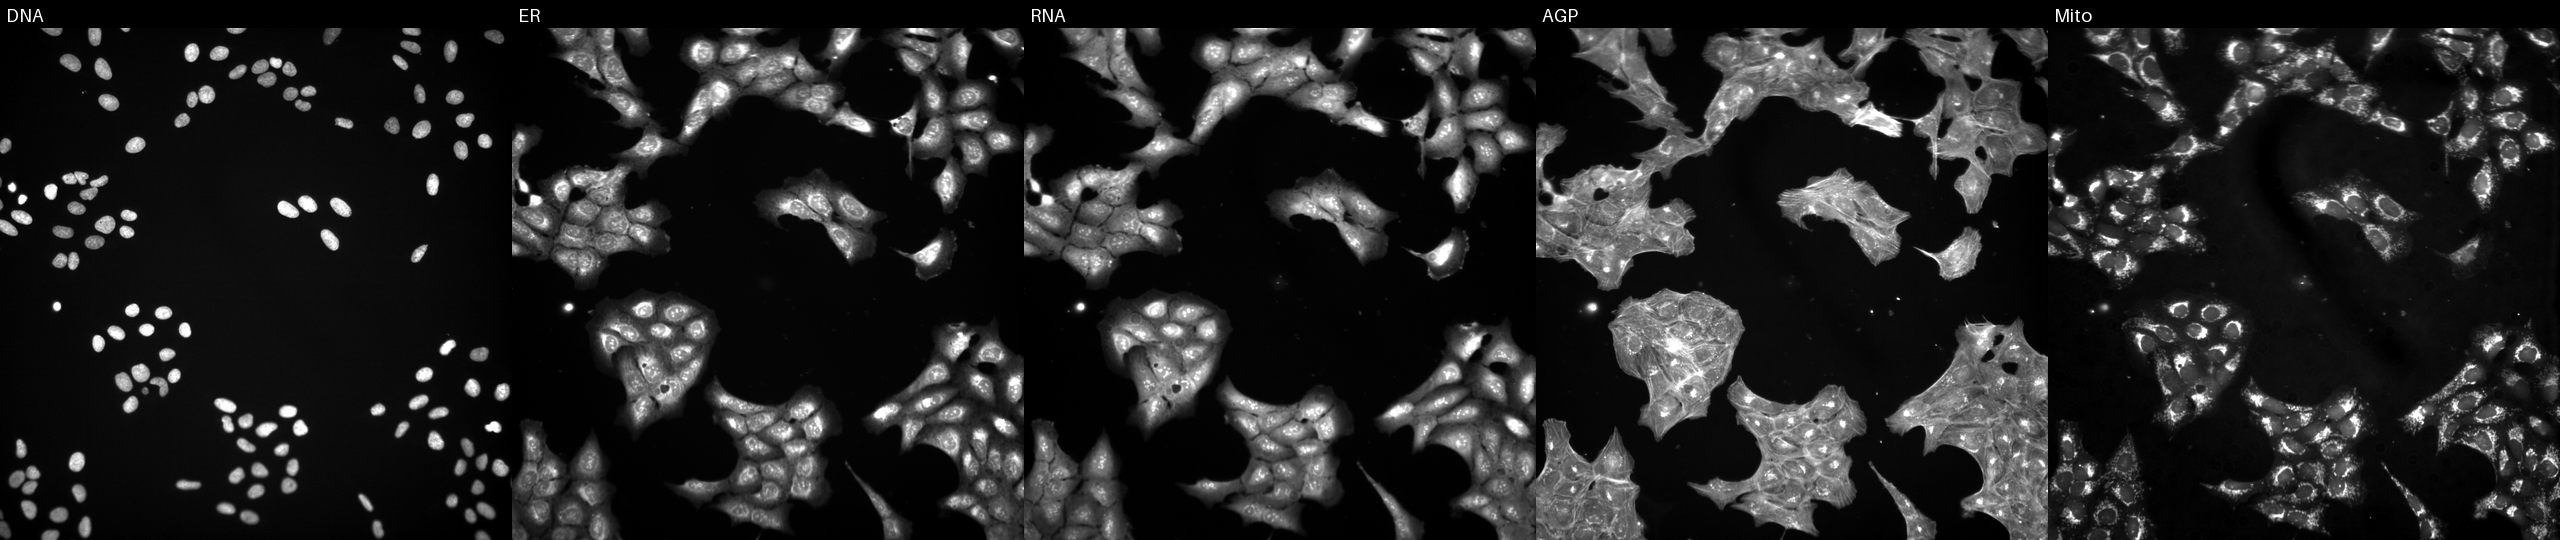
This image strip shows the five Cell Painting channels for a single field of U2OS cells exposed to a small-molecule compound (InChIKey HSUGRBWQSSZJOP-UHFFFAOYSA-N) (JUMP id JCP2022_032357). The five panels, left to right, show DNA (nuclei); ER (endoplasmic reticulum); RNA (nucleoli and cytoplasmic RNA); AGP (actin cytoskeleton, Golgi, and plasma membrane); Mito (mitochondria). Source 3, plate JCPQC053, well P20.